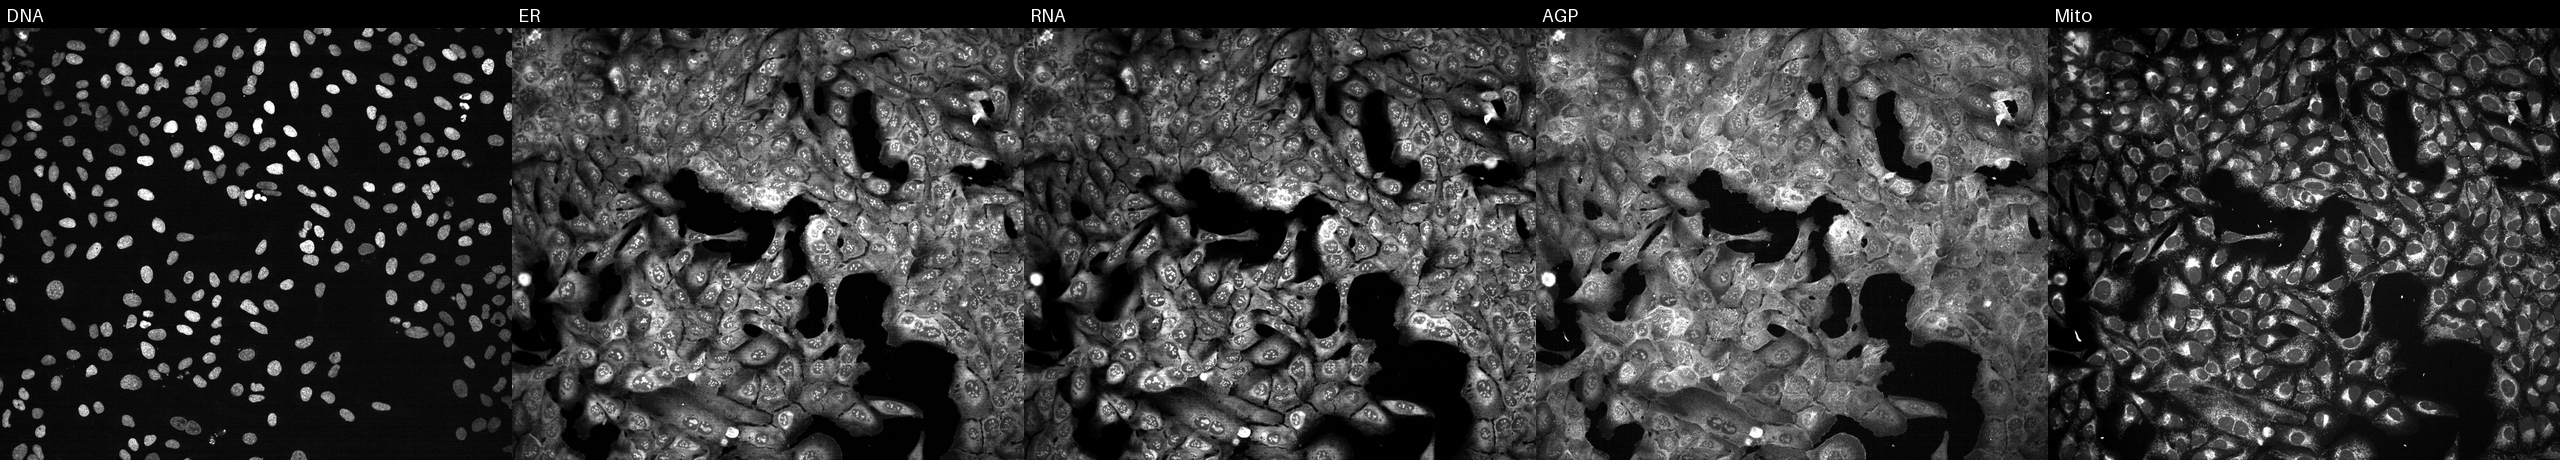
High-content fluorescence microscopy (Cell Painting). Cell line: U2OS. Perturbation: CRISPR-edited to disrupt PDIA5. Panels show, left to right, DNA, ER, RNA, AGP, and Mito.